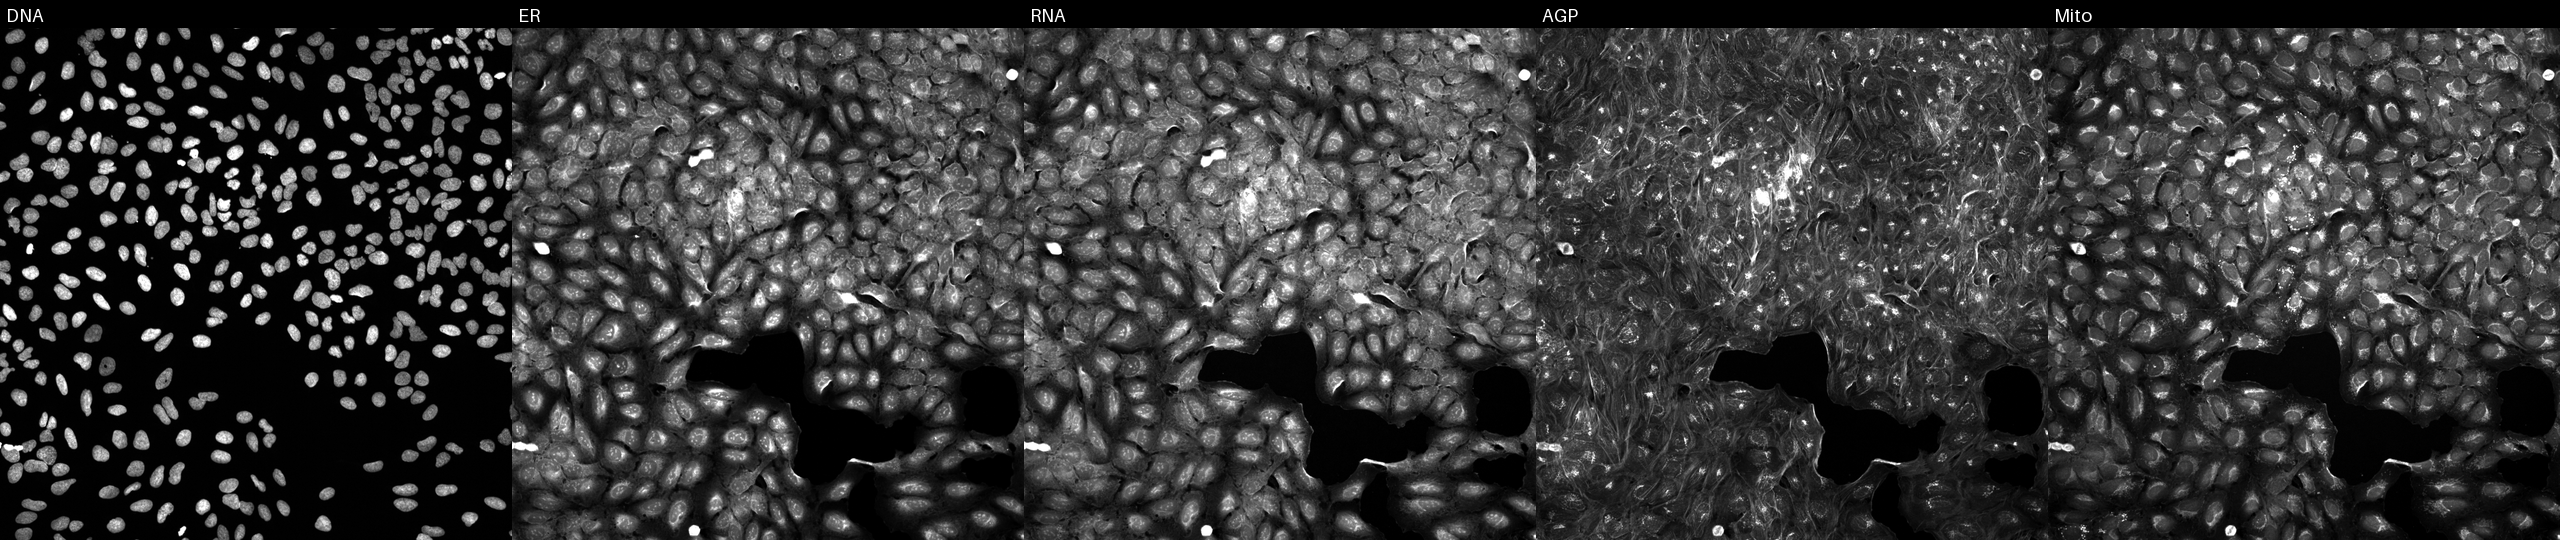
High-content fluorescence microscopy (Cell Painting). Cell line: U2OS. Perturbation: perturbed with a small-molecule compound (InChIKey ARYRBYIAMNPCDS-UHFFFAOYSA-N) (JUMP id JCP2022_003430). Panels show, left to right, Hoechst 33342, concanavalin A, SYTO 14, phalloidin and WGA, MitoTracker.